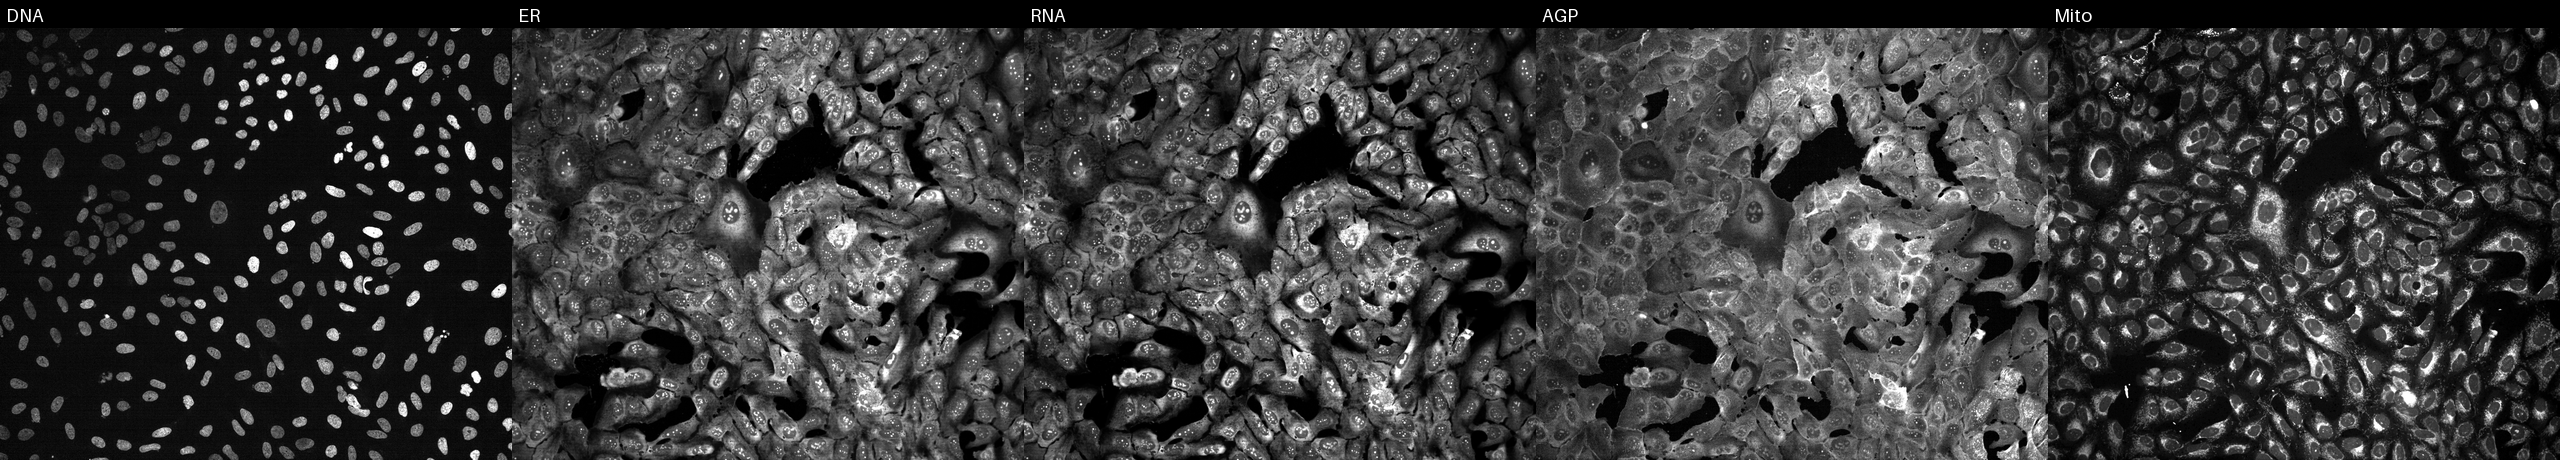
High-content fluorescence microscopy (Cell Painting). Cell line: U2OS. Perturbation: CRISPR-edited to disrupt POLR1A (JUMP id JCP2022_805338). Panels show, left to right, Hoechst 33342, concanavalin A, SYTO 14, phalloidin and WGA, MitoTracker.